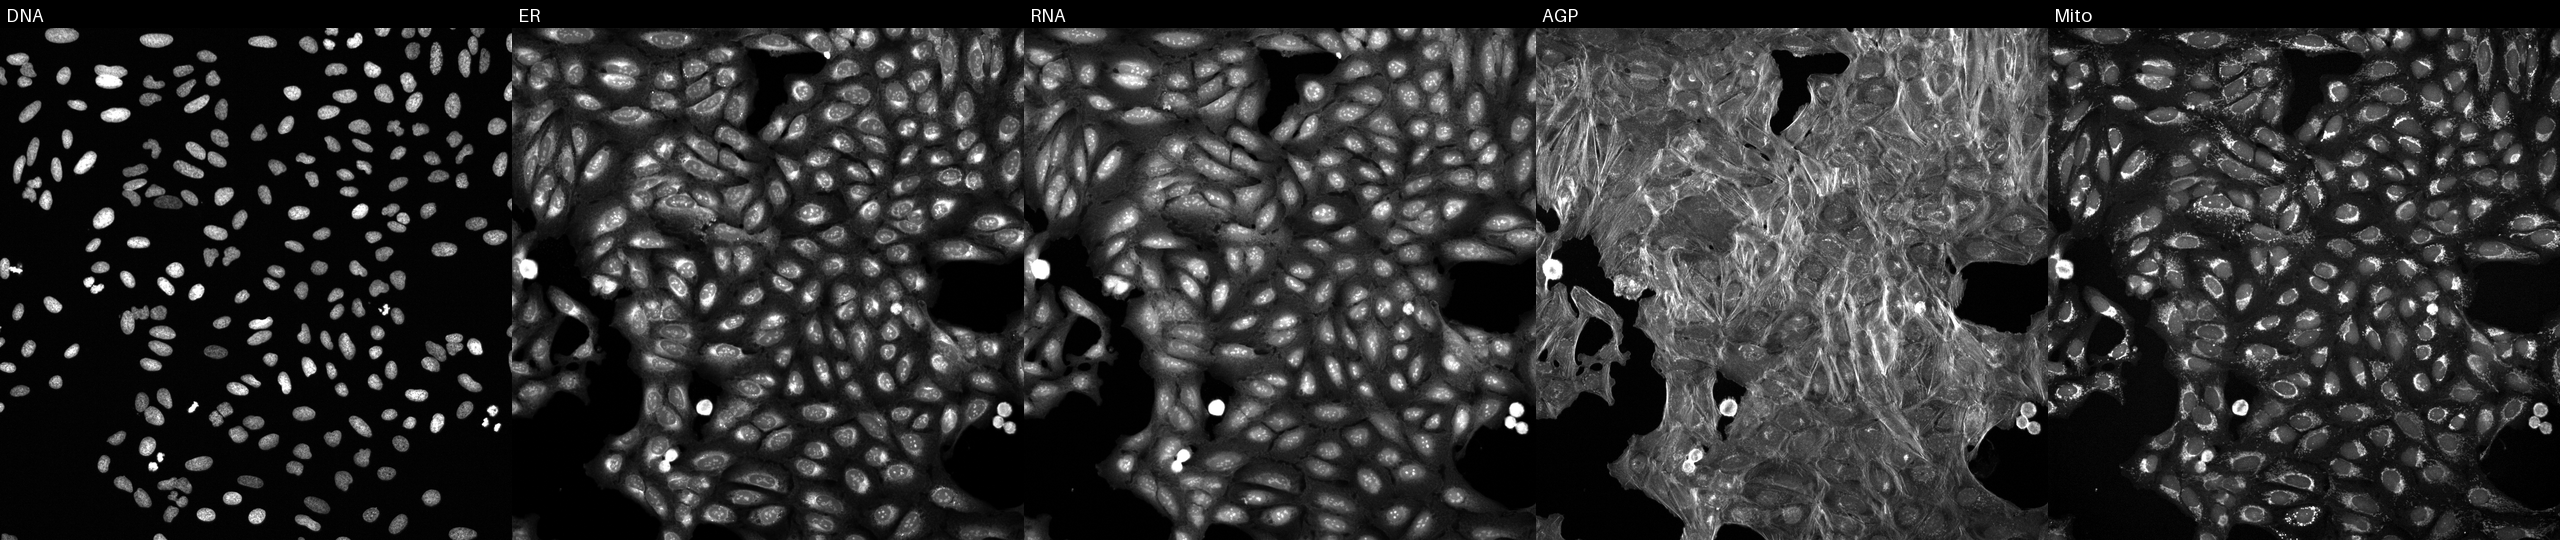
High-content fluorescence microscopy (Cell Painting). Cell line: U2OS. Perturbation: exposed to a small-molecule compound (JUMP id JCP2022_070479). From left to right: DNA (nuclei); ER (endoplasmic reticulum); RNA (nucleoli and cytoplasmic RNA); AGP (actin cytoskeleton, Golgi, and plasma membrane); Mito (mitochondria). Source 6, plate 110000293083, well K09.